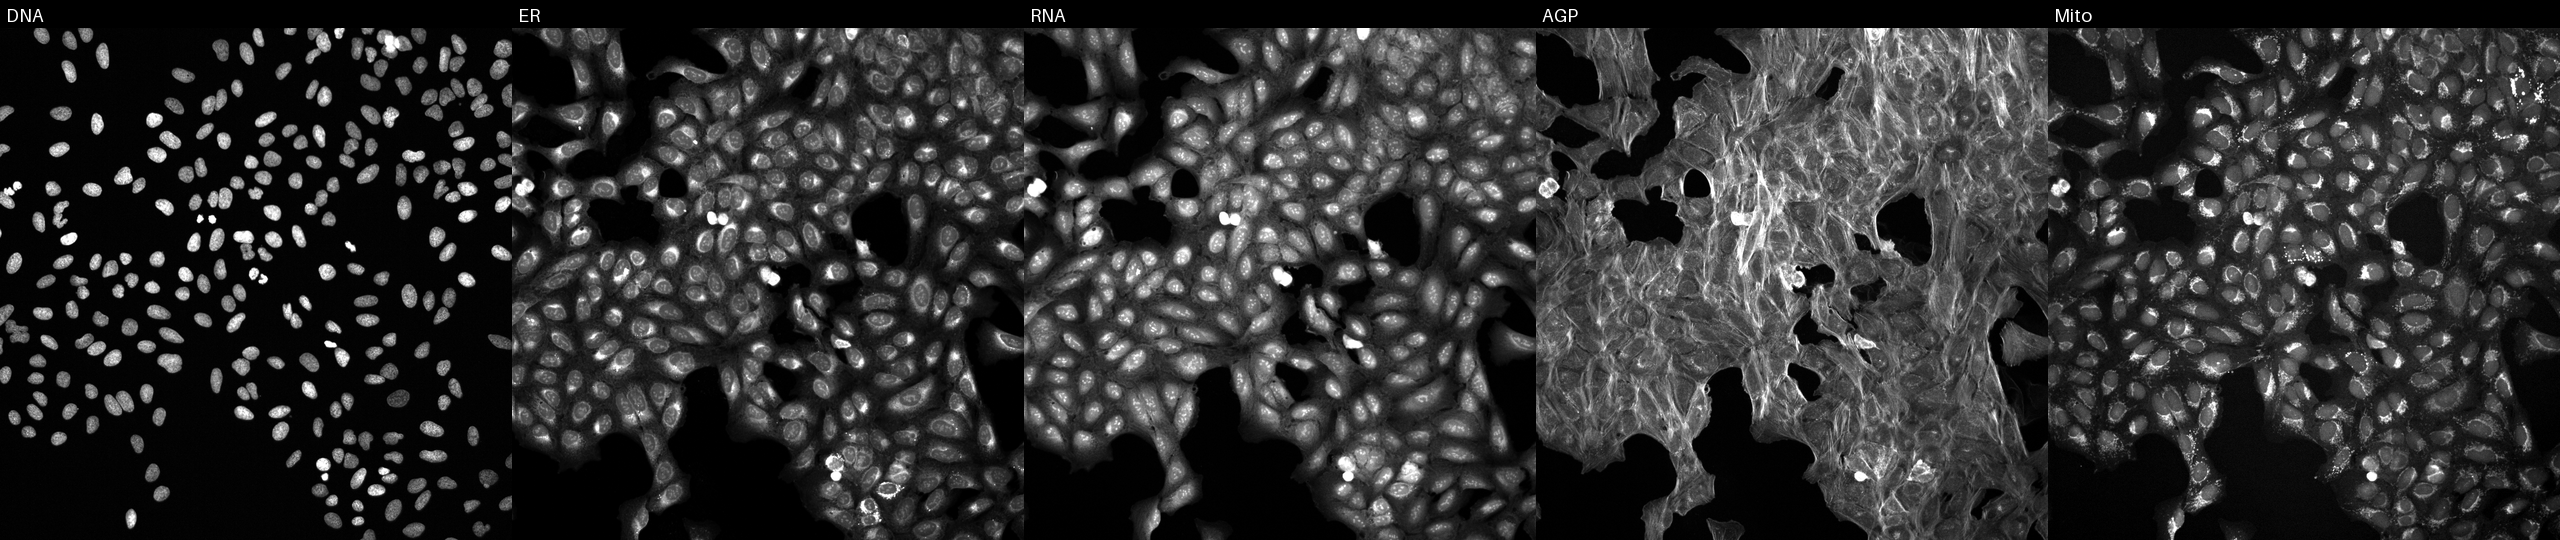
Channels (left→right): DNA, ER, RNA, AGP, and Mito. U2OS osteosarcoma cells treated with a small-molecule compound [SMILES: COc1ccc(Cl)cc1C1(F)C(=O)Nc2cc(C(F)(F)F)ccc21] (JUMP id JCP2022_090051). Cell Painting assay, JUMP-CP dataset.